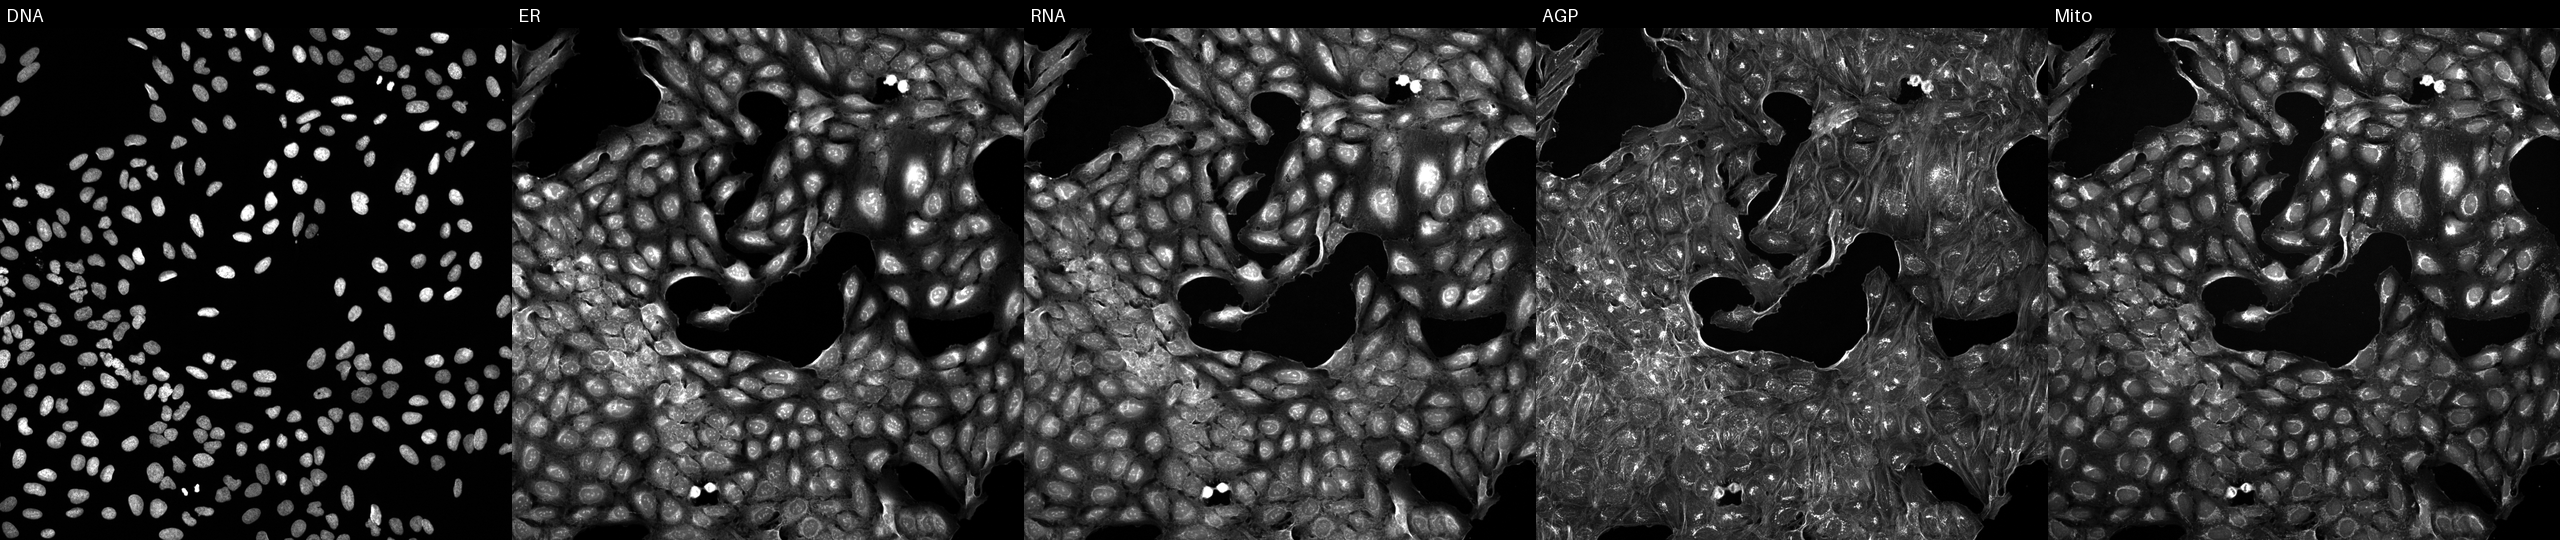
This image strip shows the five Cell Painting channels for a single field of U2OS cells perturbed with a small-molecule compound (JUMP id JCP2022_075377). From left to right: Hoechst 33342, concanavalin A, SYTO 14, phalloidin and WGA, MitoTracker. Source 5, plate APTJUM106, well K07.